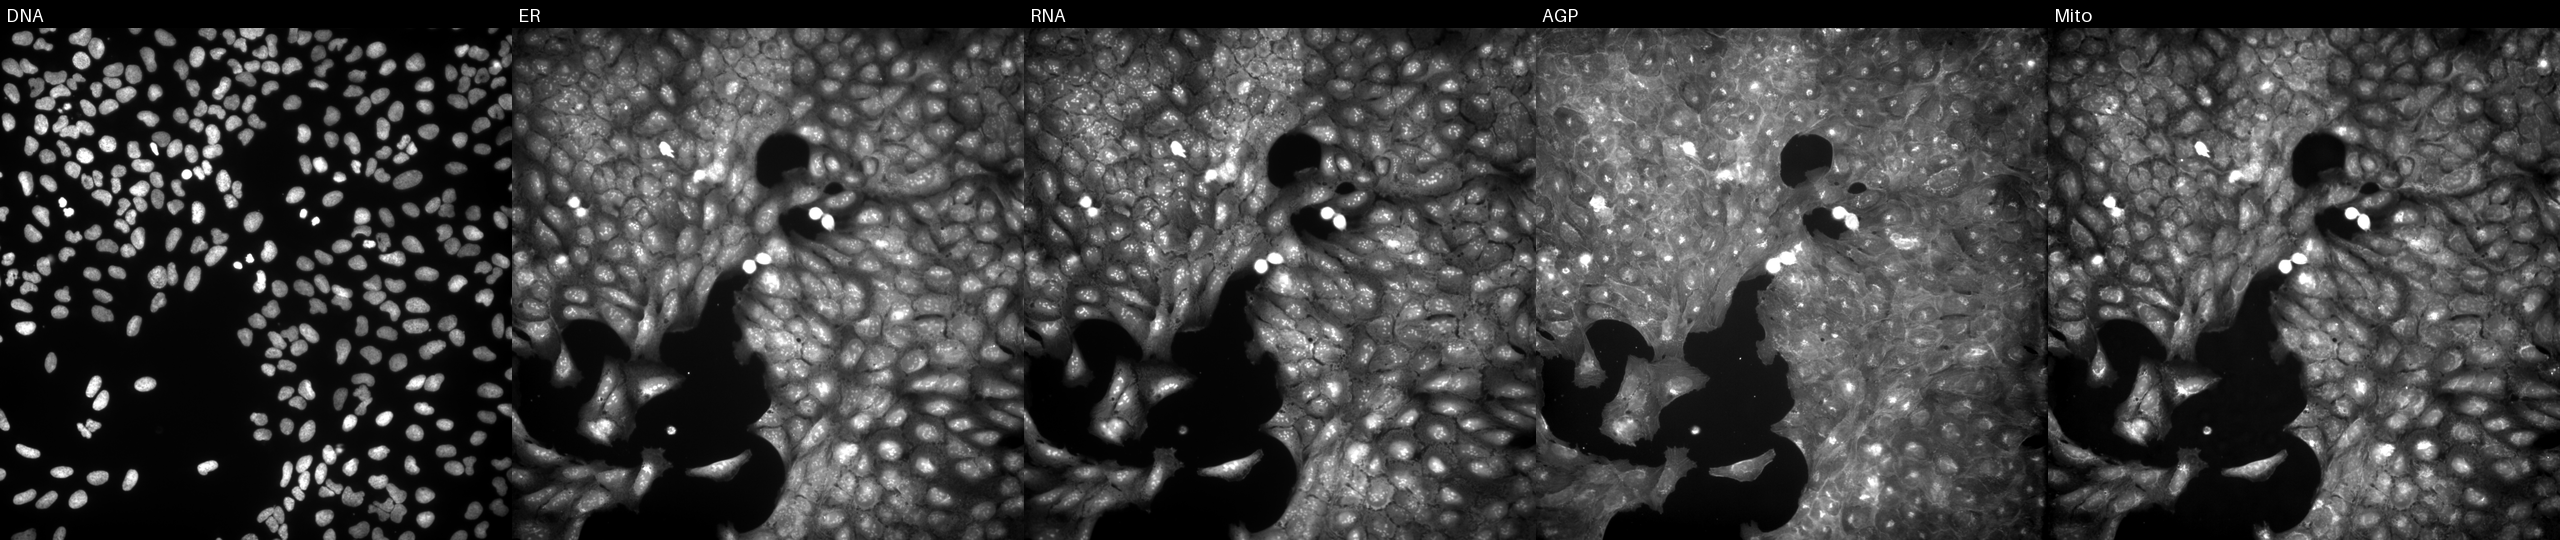
Five-channel Cell Painting image of U2OS cells treated with a small-molecule compound (InChIKey HVVLYHKZESGBJF-UHFFFAOYSA-N). Channels (left→right): Hoechst 33342, concanavalin A, SYTO 14, phalloidin and WGA, MitoTracker.